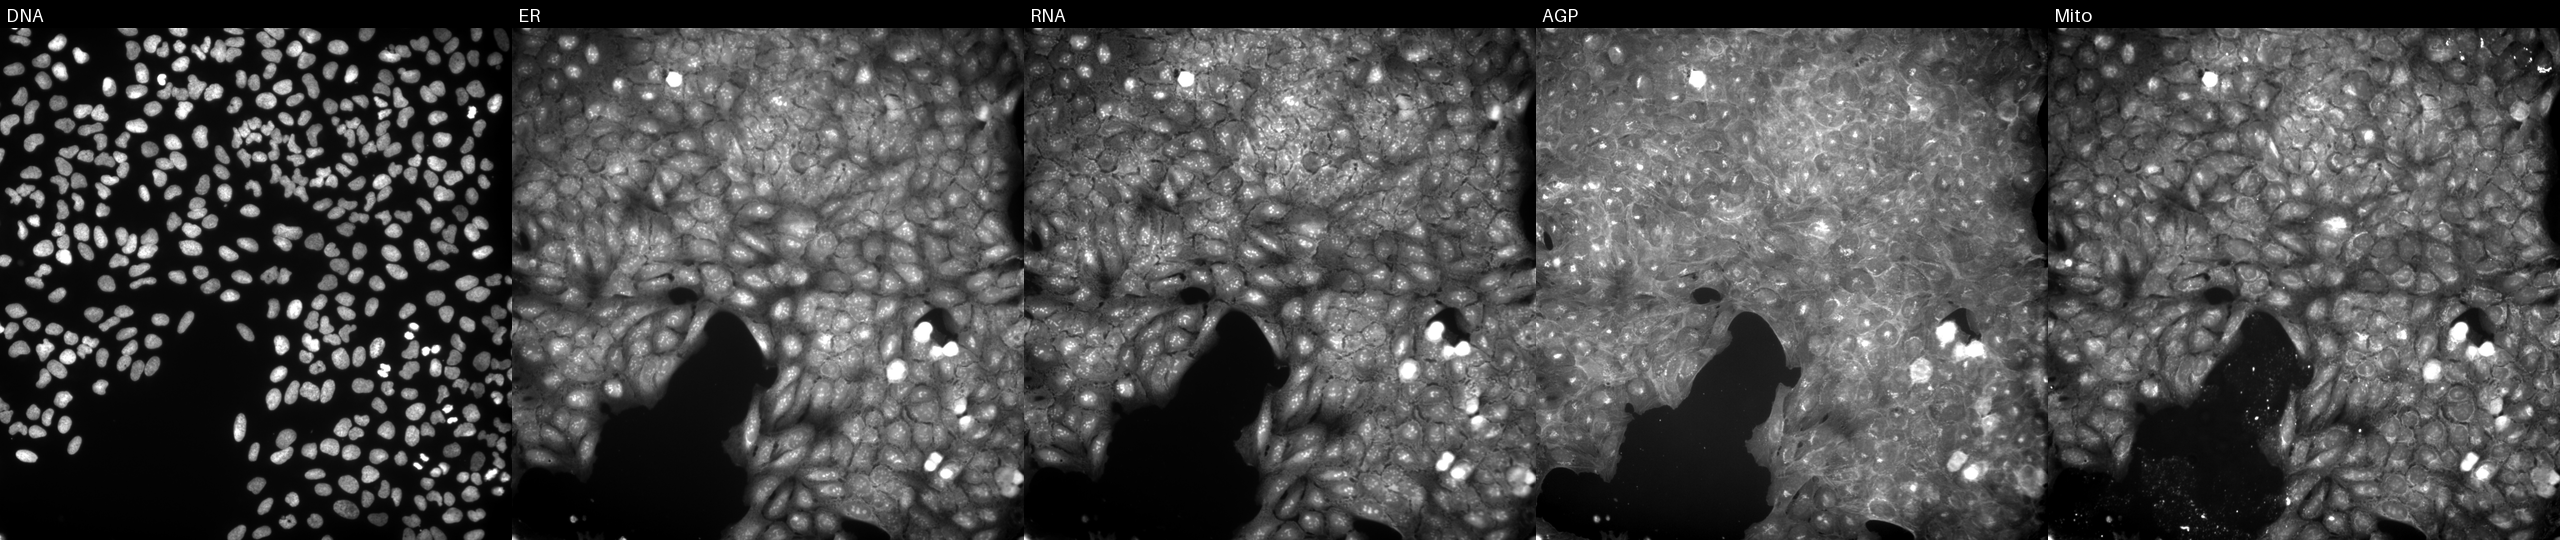
Five-channel Cell Painting image of U2OS cells perturbed with a small-molecule compound (InChIKey UUHOQWHLAYTSAD-UHFFFAOYSA-N) (JUMP id JCP2022_091620). Panels show, left to right, Hoechst 33342, concanavalin A, SYTO 14, phalloidin and WGA, MitoTracker.